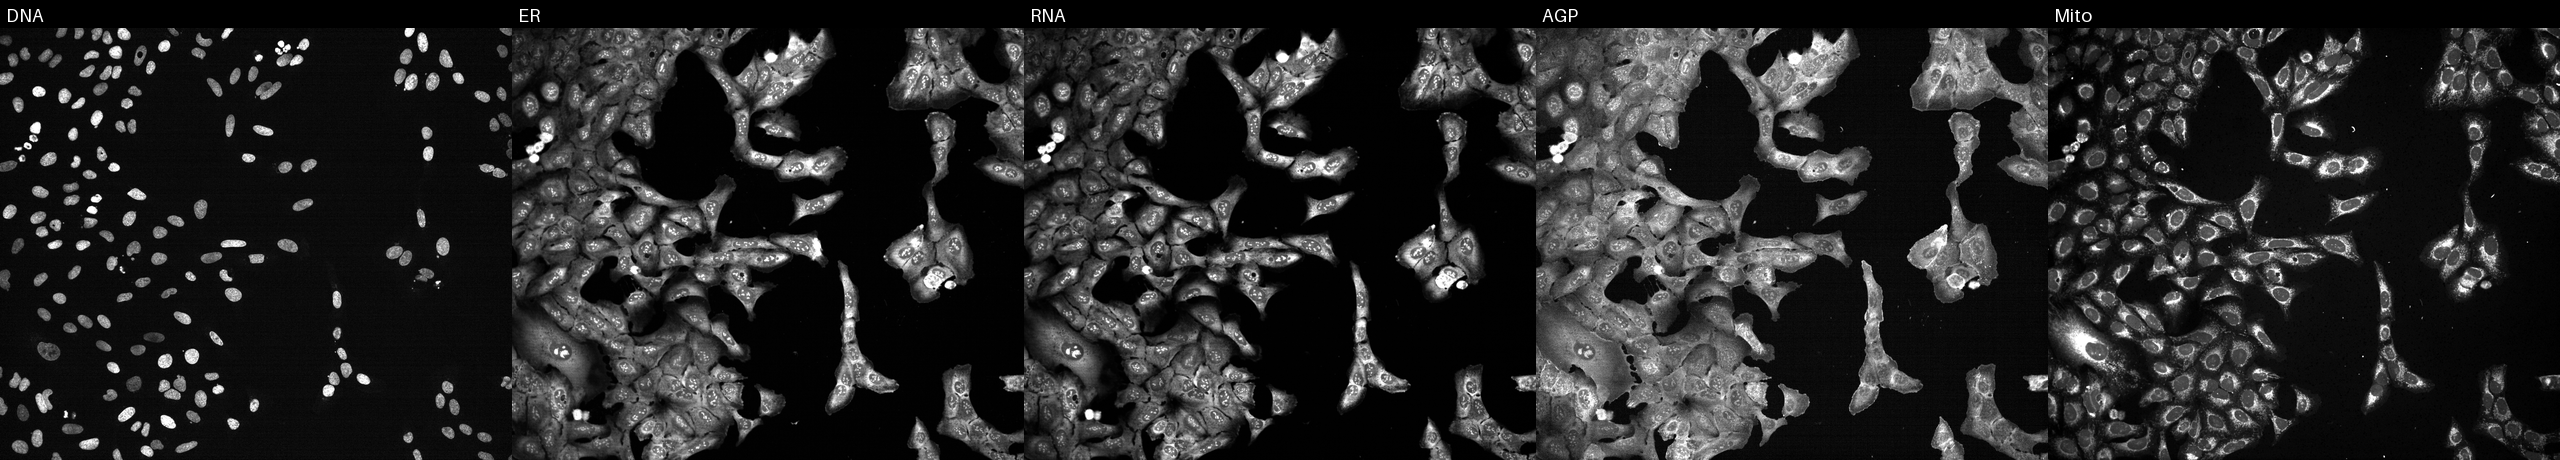
U2OS cells, Cell Painting assay, CRISPR-edited to disrupt DDX43 (JUMP id JCP2022_801741). From left to right: Hoechst 33342, concanavalin A, SYTO 14, phalloidin and WGA, MitoTracker. Each panel is percentile-stretched 16-bit fluorescence.